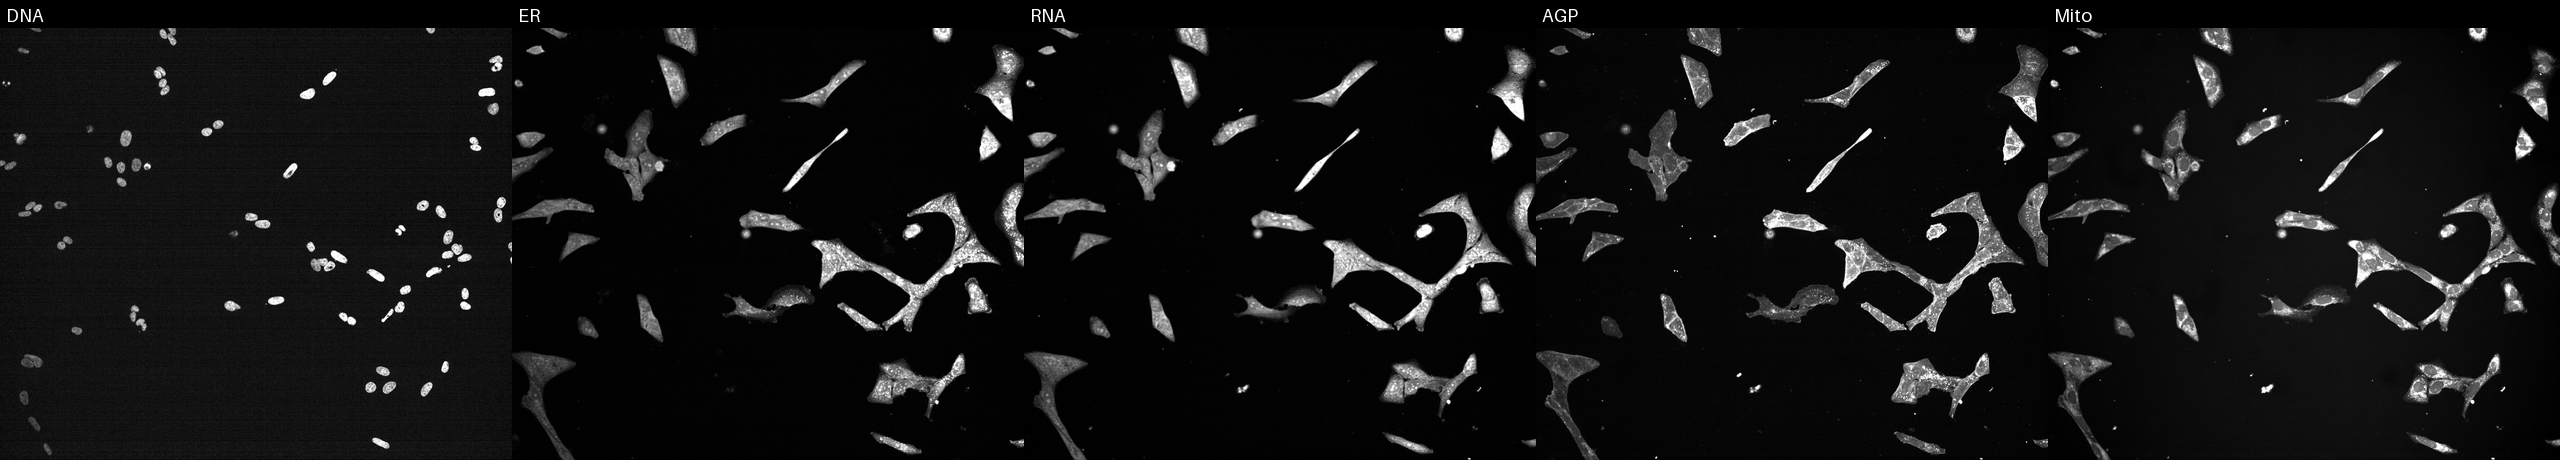
This image strip shows the five Cell Painting channels for a single field of U2OS cells treated with a small-molecule compound (InChIKey UXUQIRNFBFRPAC-UHFFFAOYSA-N) (JUMP id JCP2022_092256). Channels (left→right): DNA, ER, RNA, AGP, and Mito.